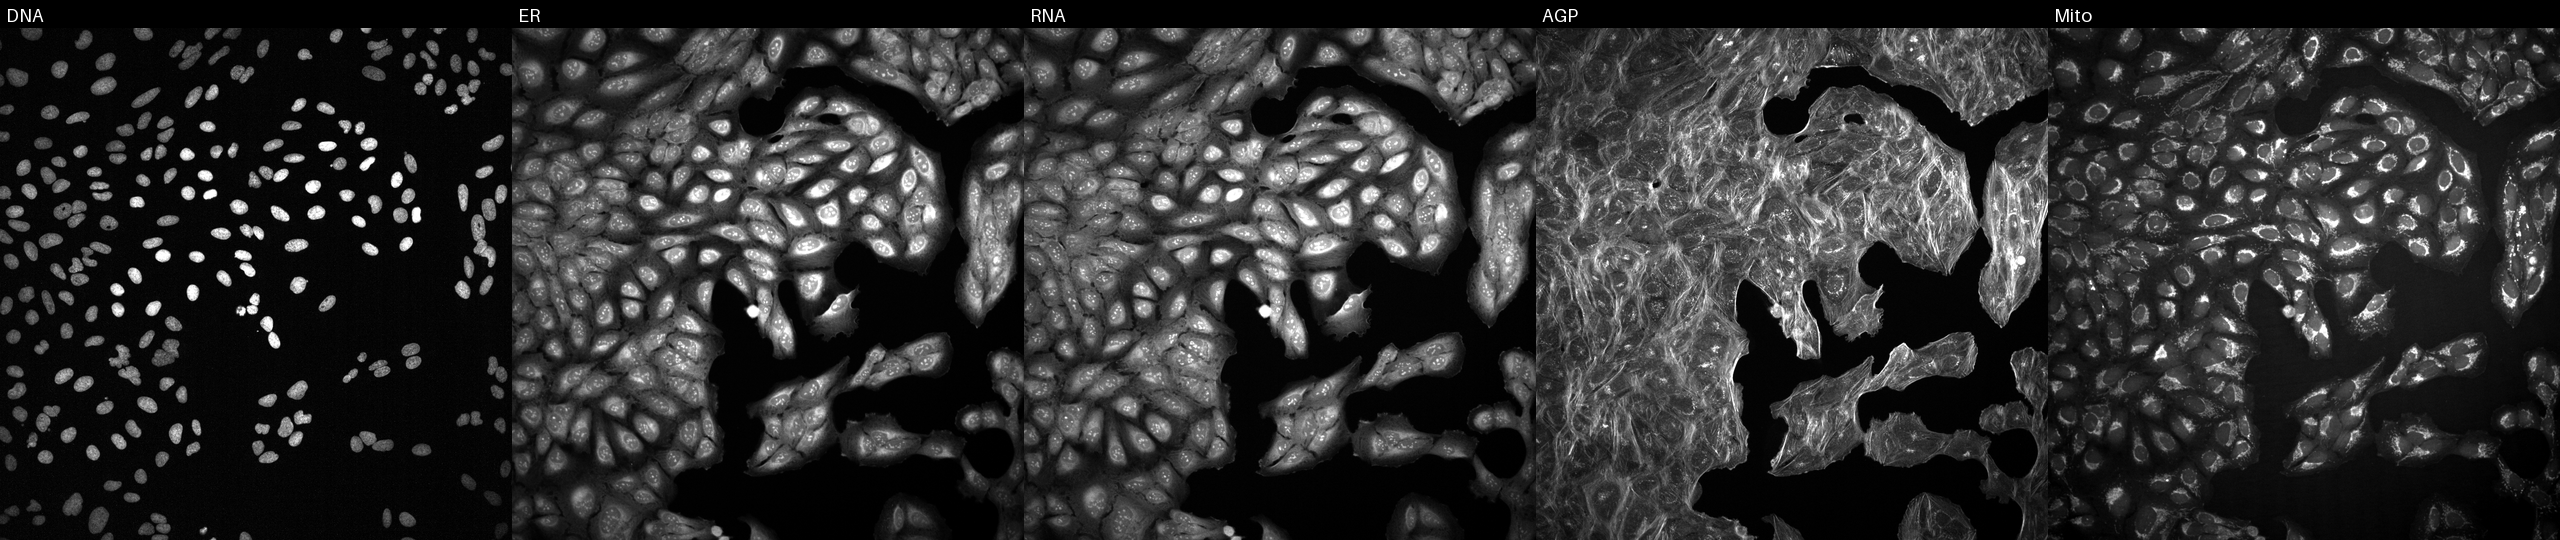
Five-channel Cell Painting image of U2OS cells perturbed with a small-molecule compound (JUMP id JCP2022_062023). From left to right: DNA (nuclei); ER (endoplasmic reticulum); RNA (nucleoli and cytoplasmic RNA); AGP (actin cytoskeleton, Golgi, and plasma membrane); Mito (mitochondria).